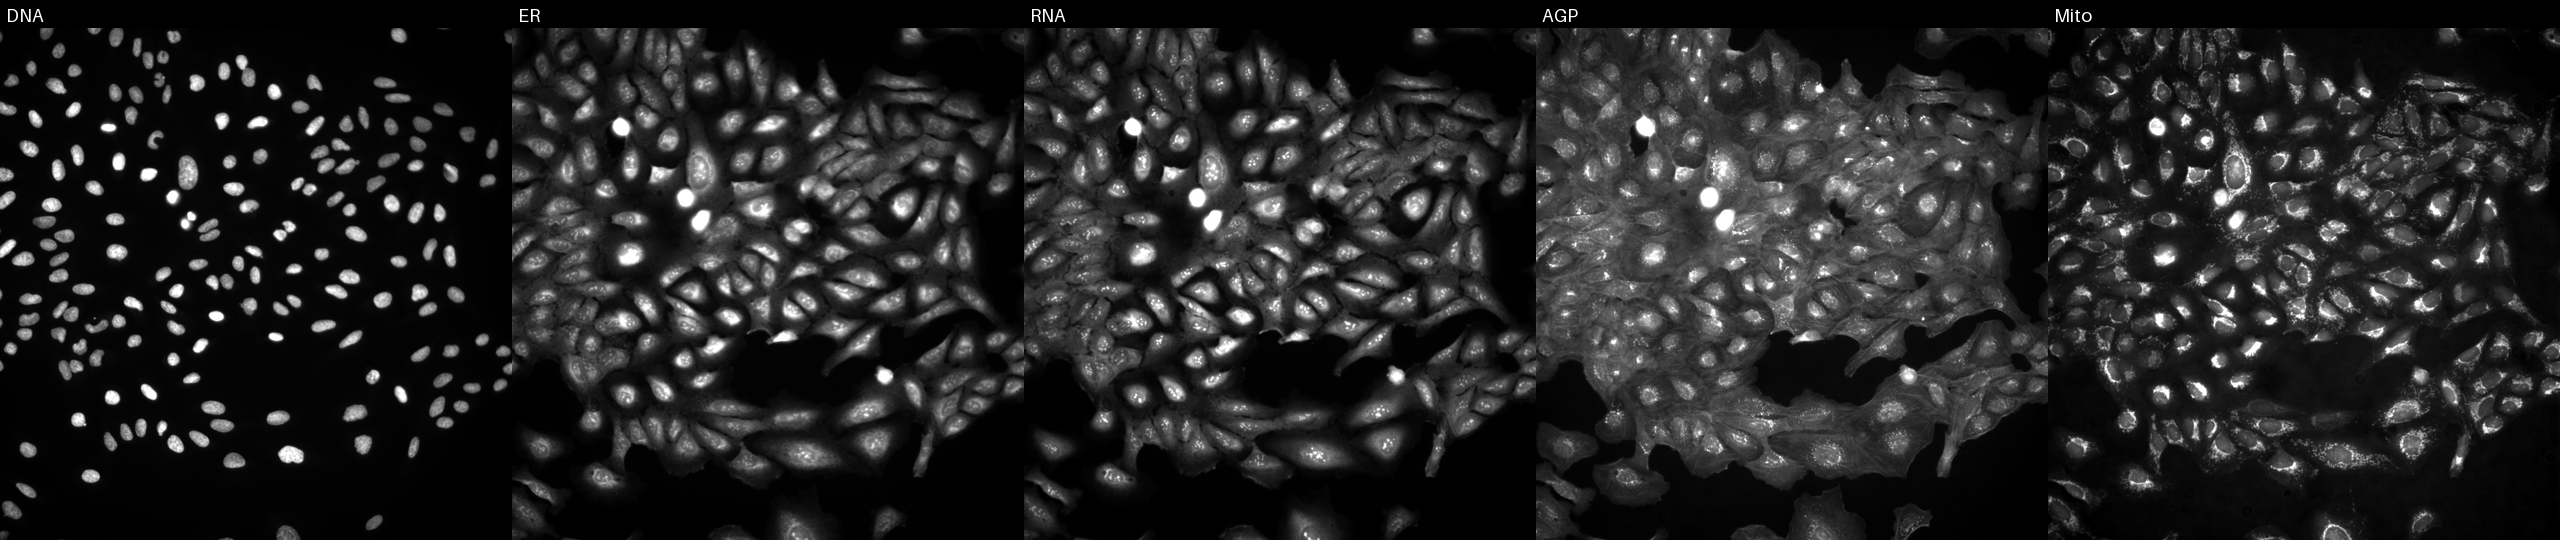
U2OS cells, Cell Painting assay, untreated (empty-well control) (JUMP id JCP2022_999999). Channels (left→right): DNA, ER, RNA, AGP, and Mito. Each panel is percentile-stretched 16-bit fluorescence. Source 4, plate BR00124793, well H17.